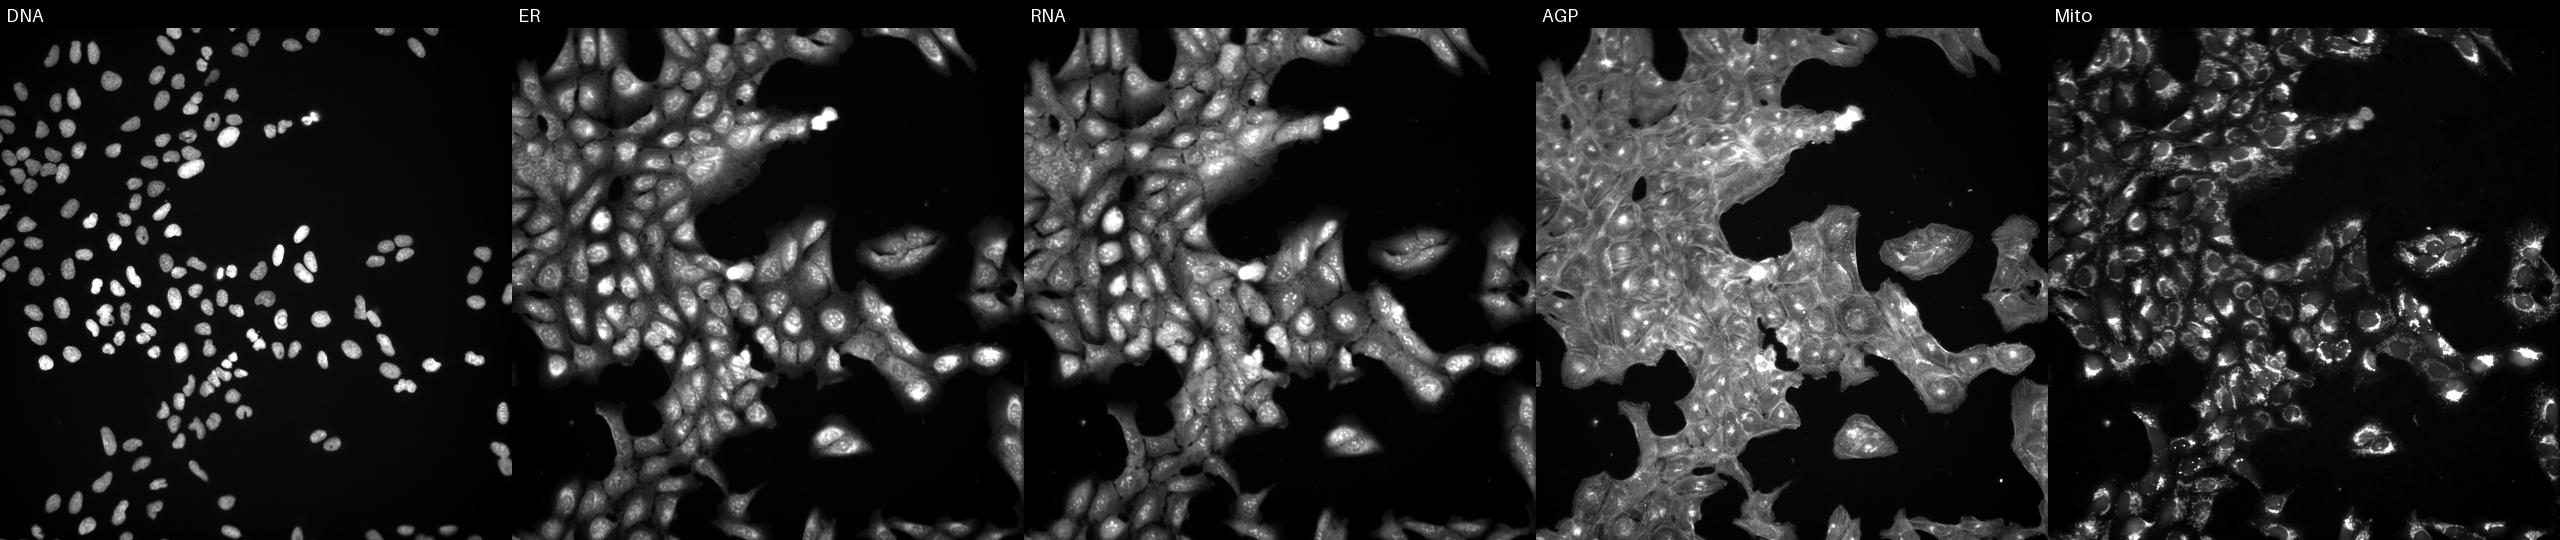
U2OS cells, Cell Painting assay, exposed to a small-molecule compound. From left to right: Hoechst 33342, concanavalin A, SYTO 14, phalloidin and WGA, MitoTracker. Each panel is percentile-stretched 16-bit fluorescence. Source 3, plate JCPQC051, well E06.